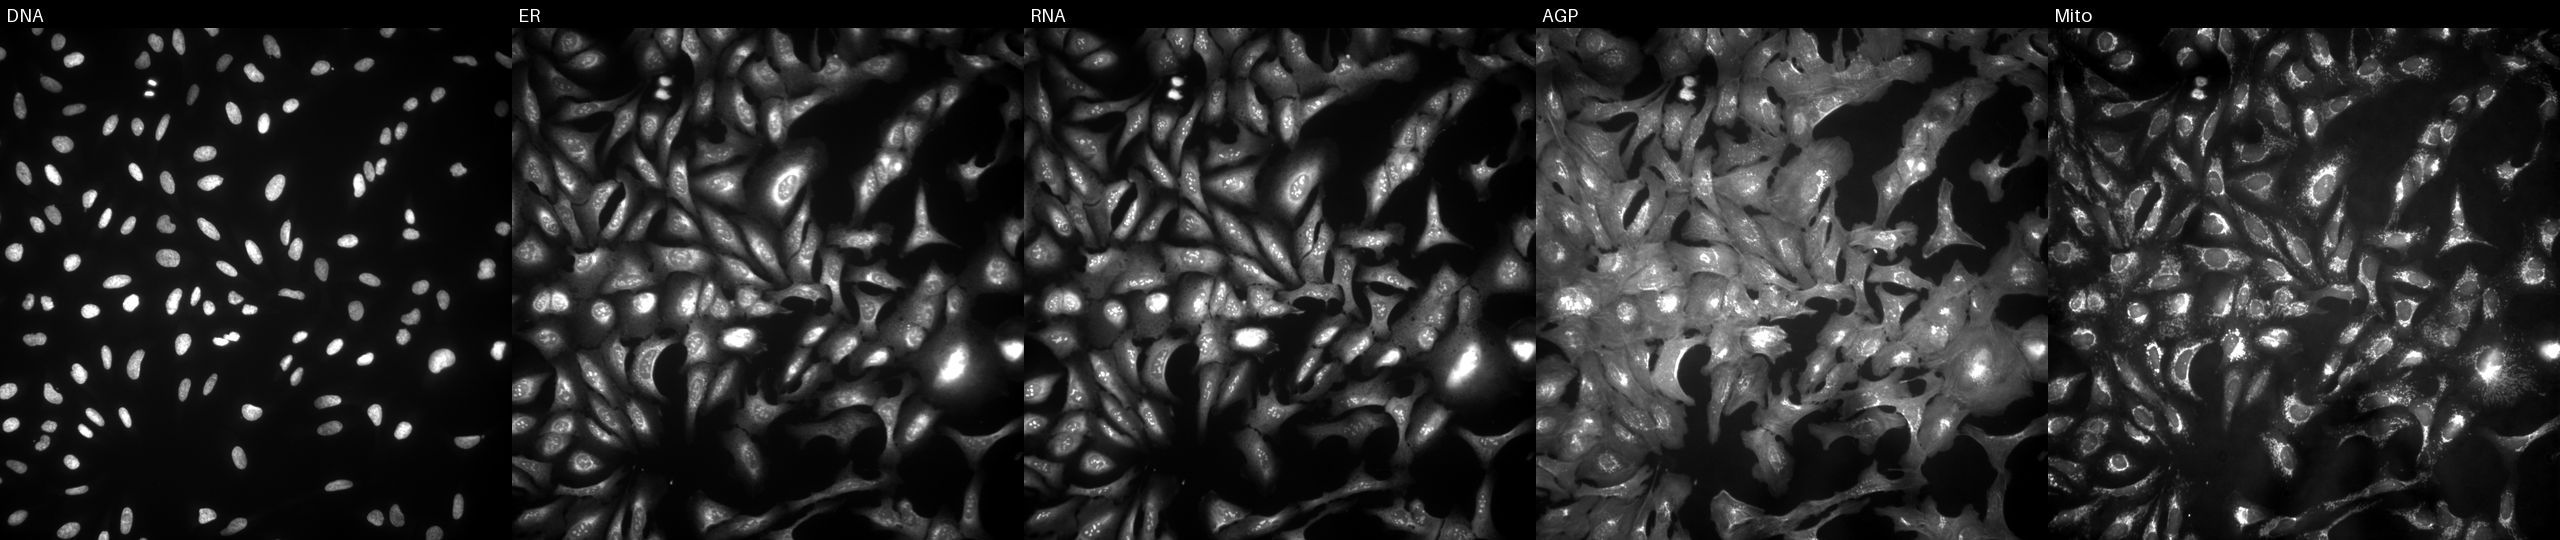
JUMP Cell Painting — ORF plate. U2OS cells with FRMD3 overexpressed (ORF) (JUMP id JCP2022_912562). From left to right: DNA, ER, RNA, AGP, and Mito.